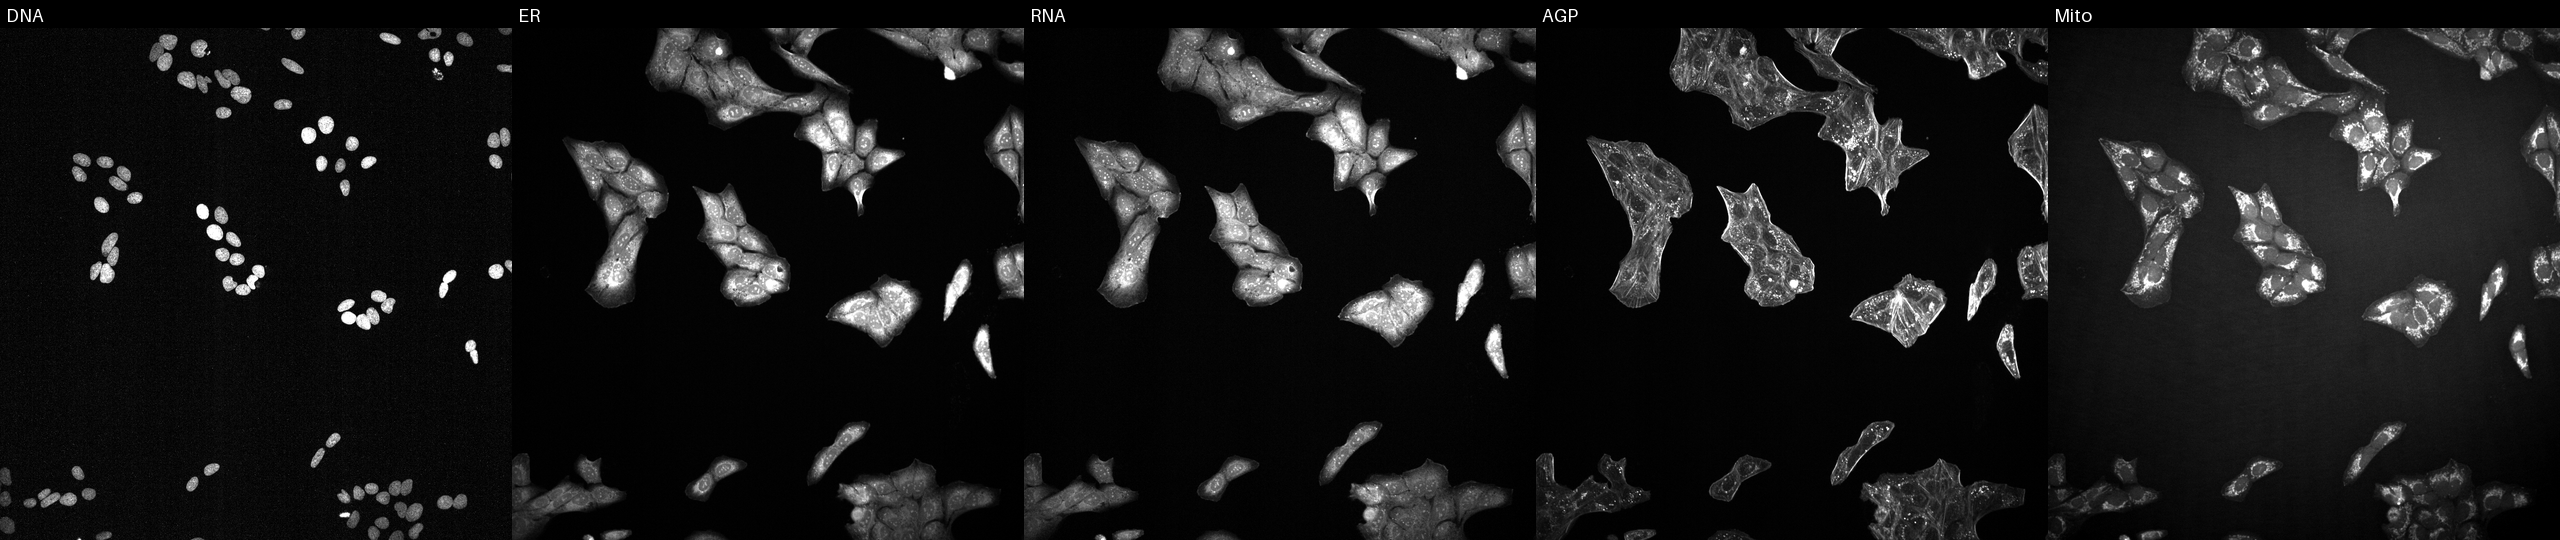
High-content fluorescence microscopy (Cell Painting). Cell line: U2OS. Perturbation: perturbed with a small-molecule compound (InChIKey XXJWYDDUDKYVKI-UHFFFAOYSA-N) (JUMP id JCP2022_106680). Channels (left→right): Hoechst 33342, concanavalin A, SYTO 14, phalloidin and WGA, MitoTracker.